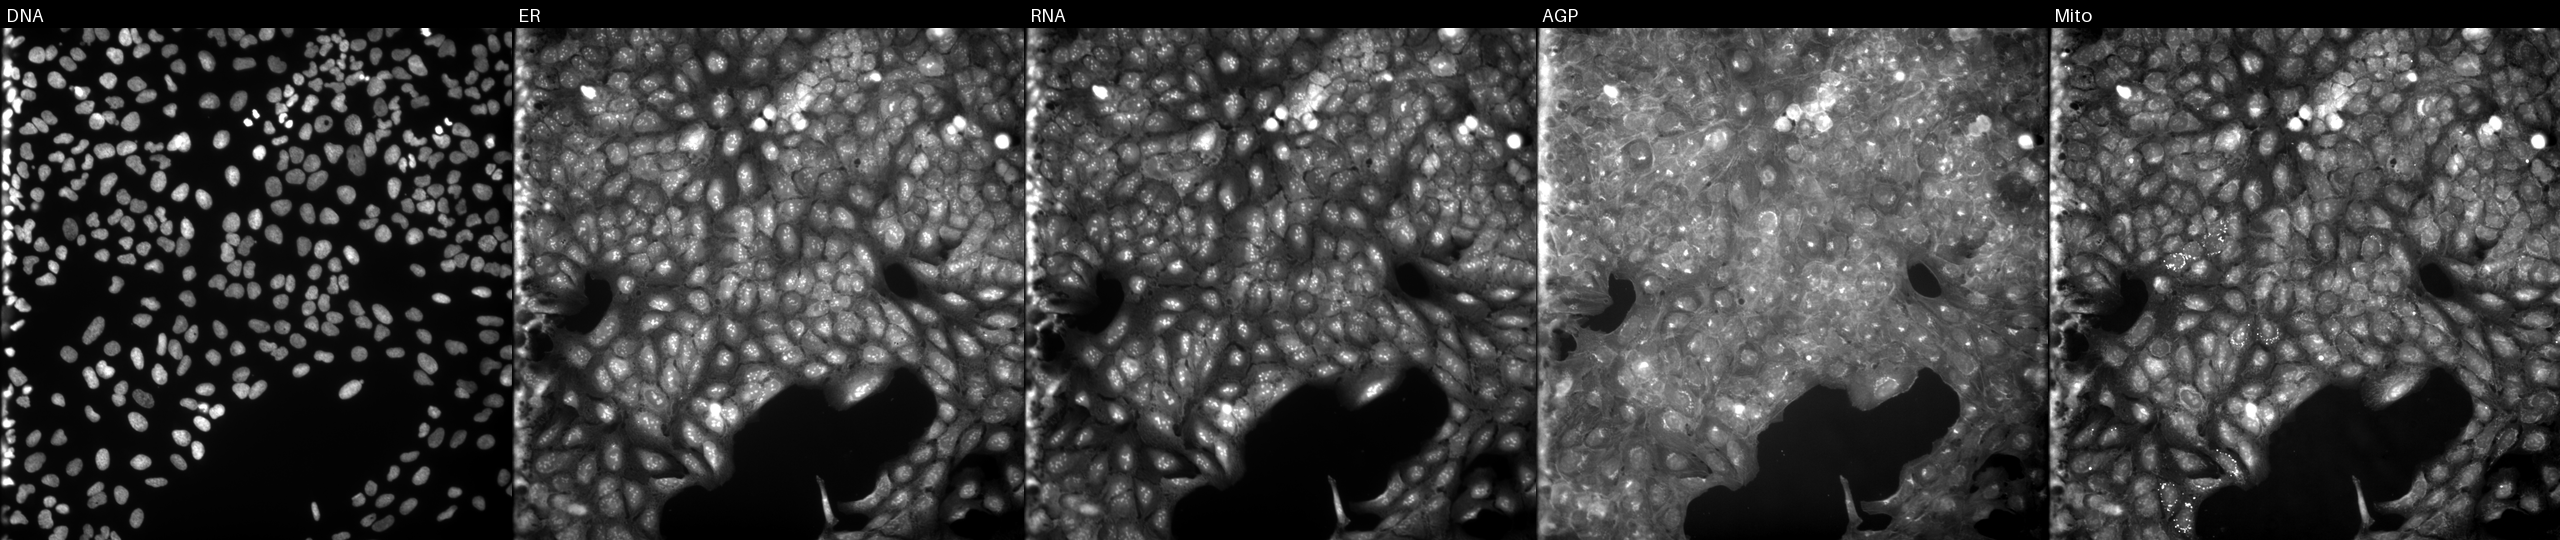
Five-channel Cell Painting image of U2OS cells treated with a small-molecule compound (InChIKey ZUBHQTQLWFLJIY-UHFFFAOYSA-N) (JUMP id JCP2022_115671). The five panels, left to right, show Hoechst 33342, concanavalin A, SYTO 14, phalloidin and WGA, MitoTracker. Source 9, plate GR00003382, well D20.